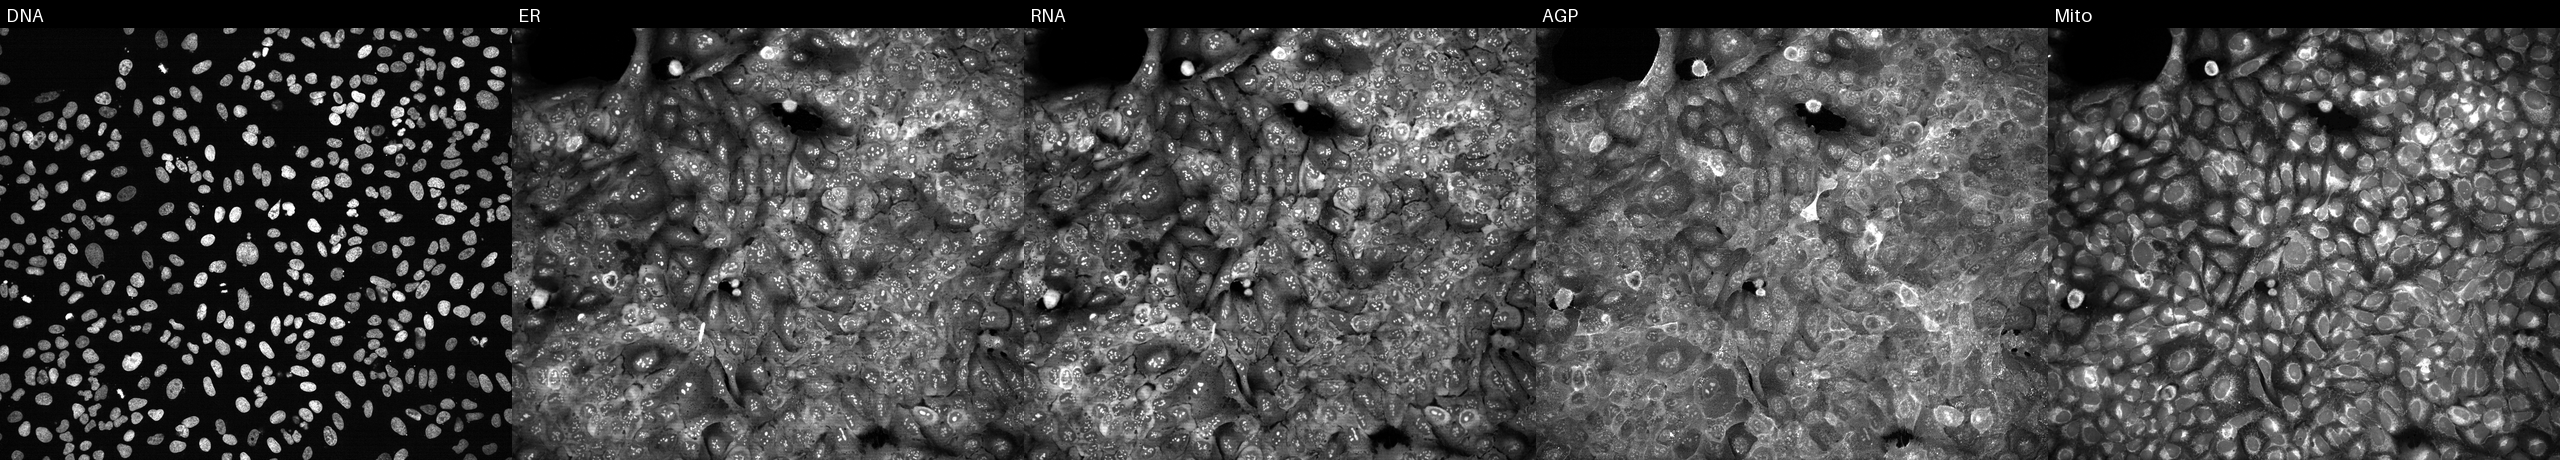
The five panels, left to right, show DNA, ER, RNA, AGP, and Mito. U2OS osteosarcoma cells with TAC3 knocked out by CRISPR (JUMP id JCP2022_806918). Cell Painting assay, JUMP-CP dataset.